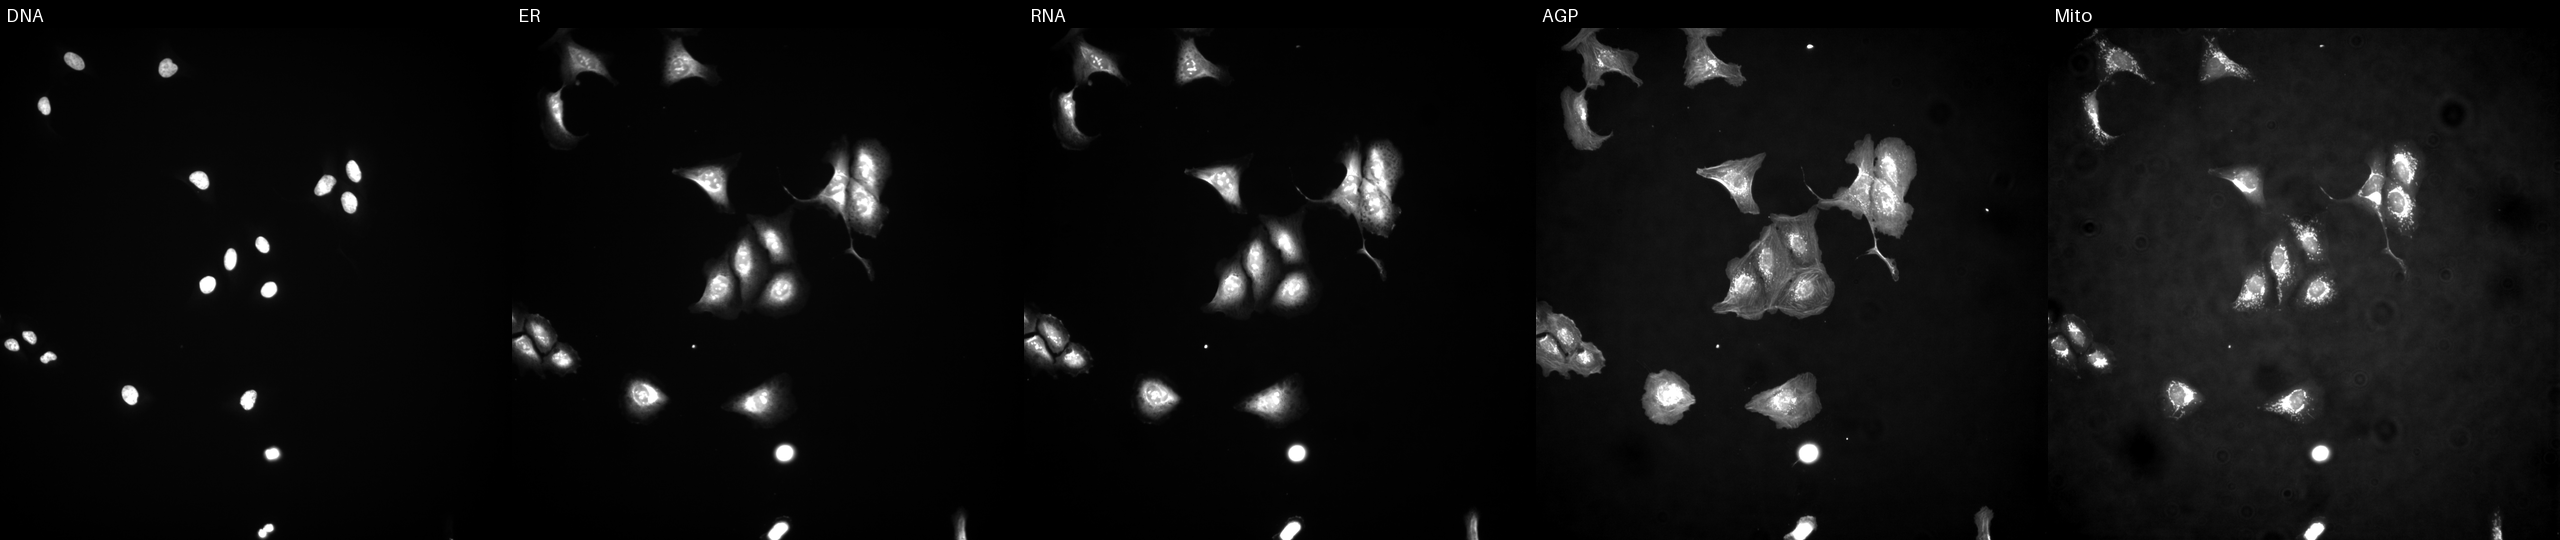
This image strip shows the five Cell Painting channels for a single field of U2OS cells with CT55 overexpressed (ORF) (JUMP id JCP2022_903283). Panels show, left to right, Hoechst 33342, concanavalin A, SYTO 14, phalloidin and WGA, MitoTracker. Source 4, plate BR00124784, well M01.